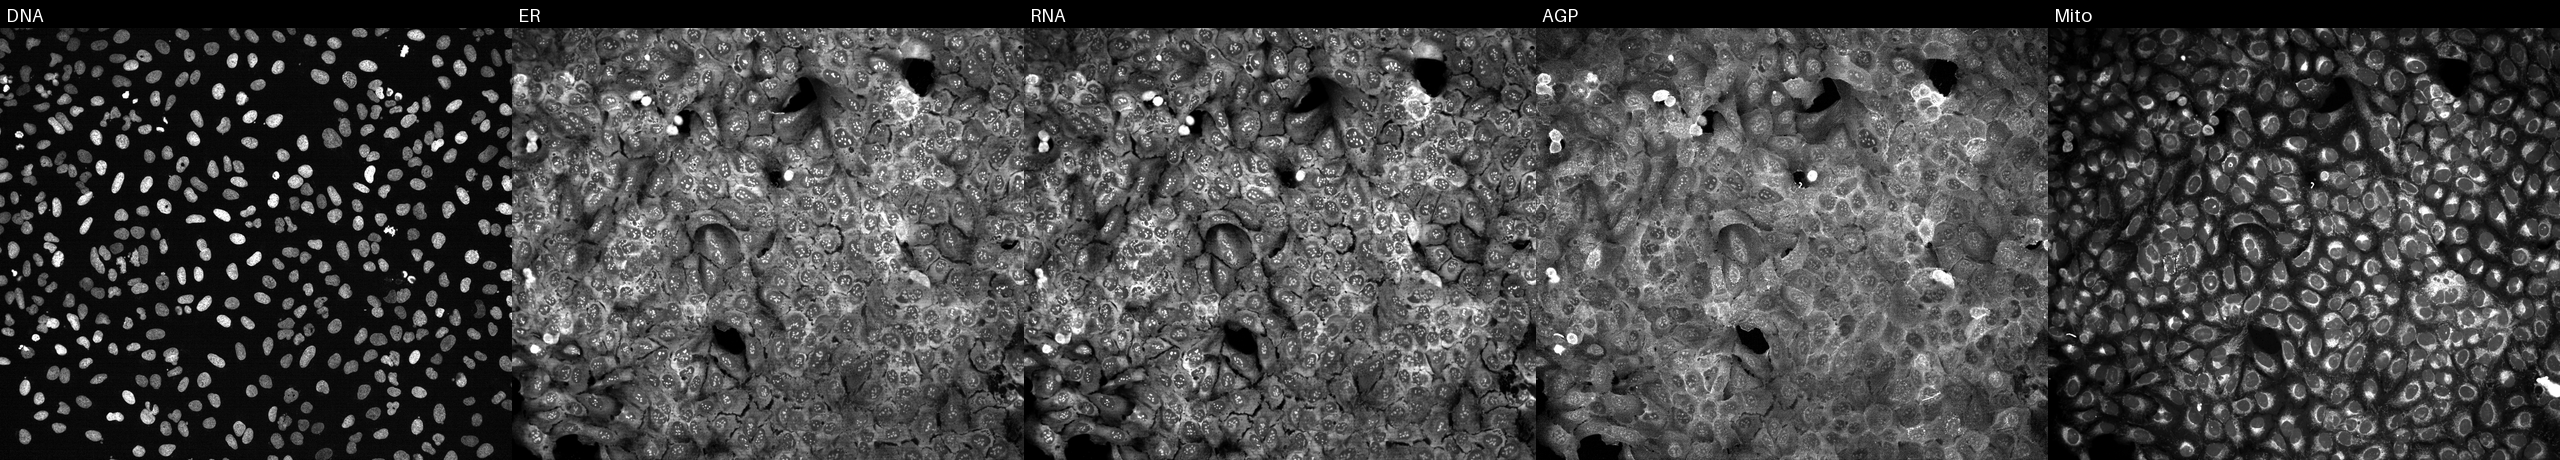
JUMP Cell Painting — CRISPR plate. U2OS cells CRISPR-edited to disrupt PDZK1 (JUMP id JCP2022_805035). The five panels, left to right, show DNA (nuclei); ER (endoplasmic reticulum); RNA (nucleoli and cytoplasmic RNA); AGP (actin cytoskeleton, Golgi, and plasma membrane); Mito (mitochondria).